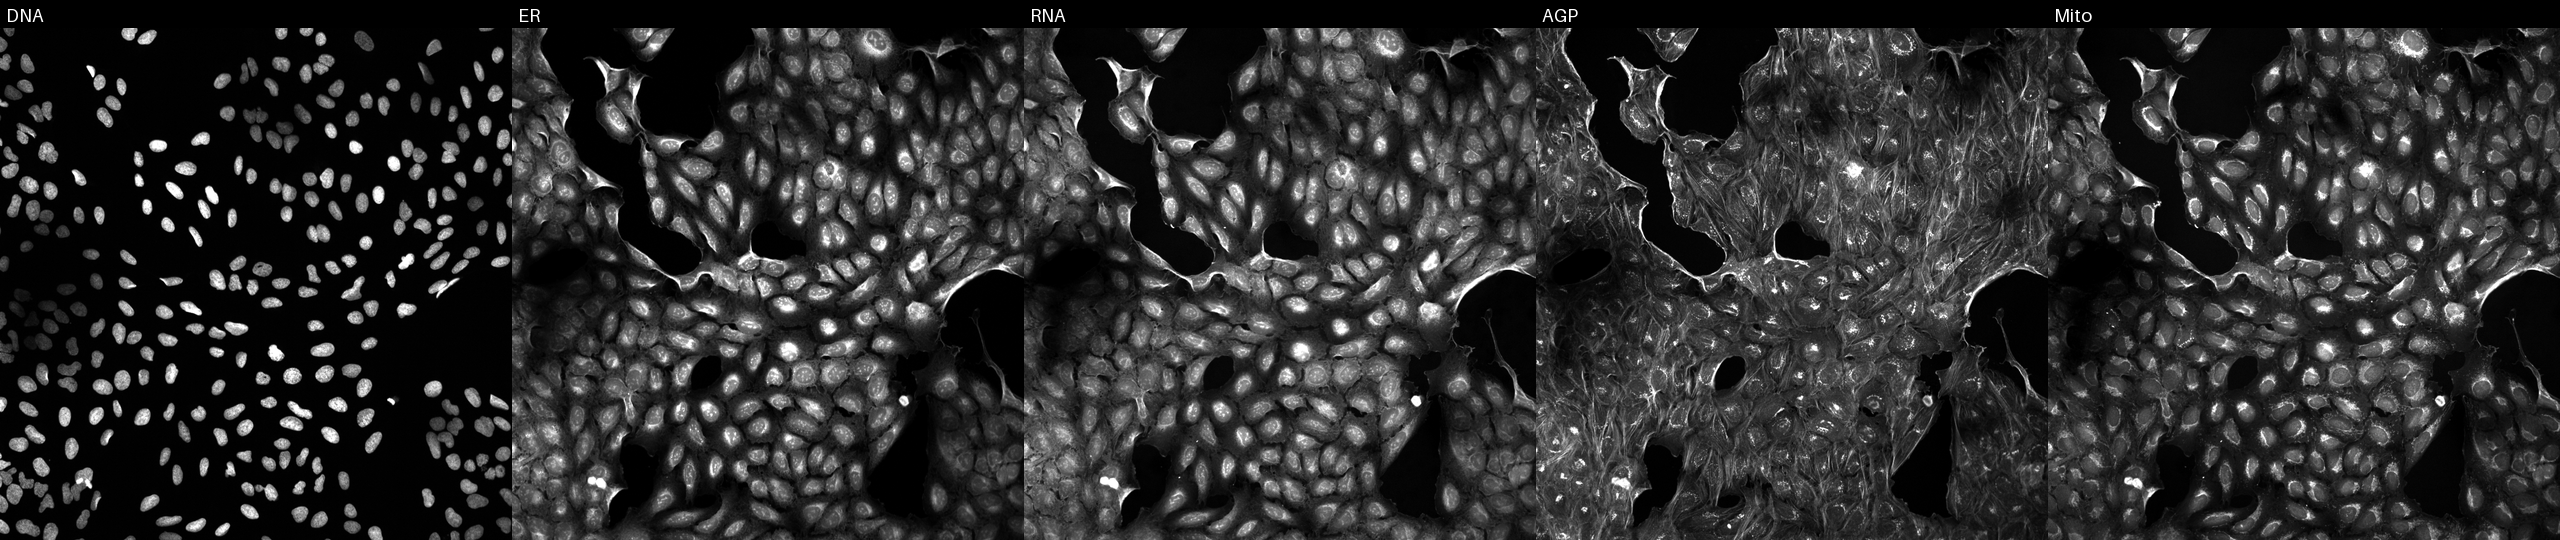
Five-channel Cell Painting image of U2OS cells treated with a small-molecule compound [SMILES: COCCC(=O)Nc1cnn(-c2ncc(N3CCCCC3)cn2)c1] (JUMP id JCP2022_001484). The five panels, left to right, show DNA (nuclei); ER (endoplasmic reticulum); RNA (nucleoli and cytoplasmic RNA); AGP (actin cytoskeleton, Golgi, and plasma membrane); Mito (mitochondria). Source 5, plate APTJUM105, well M22.